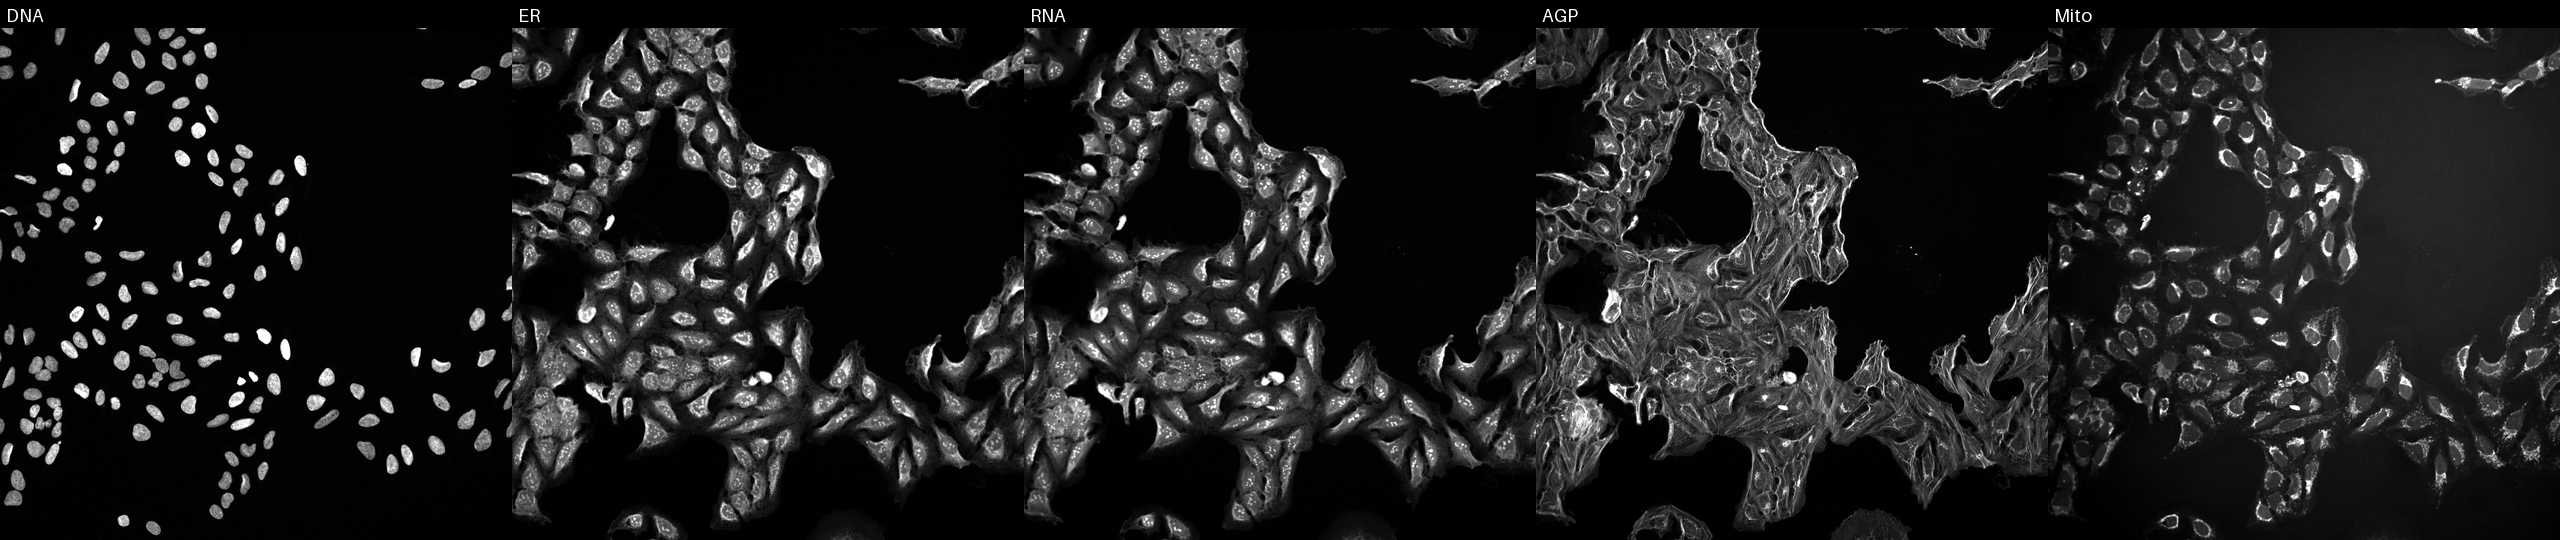
JUMP Cell Painting — TARGET2 plate. U2OS cells exposed to DMSO alone as a negative control (JUMP id JCP2022_033924). Channels (left→right): Hoechst 33342, concanavalin A, SYTO 14, phalloidin and WGA, MitoTracker.